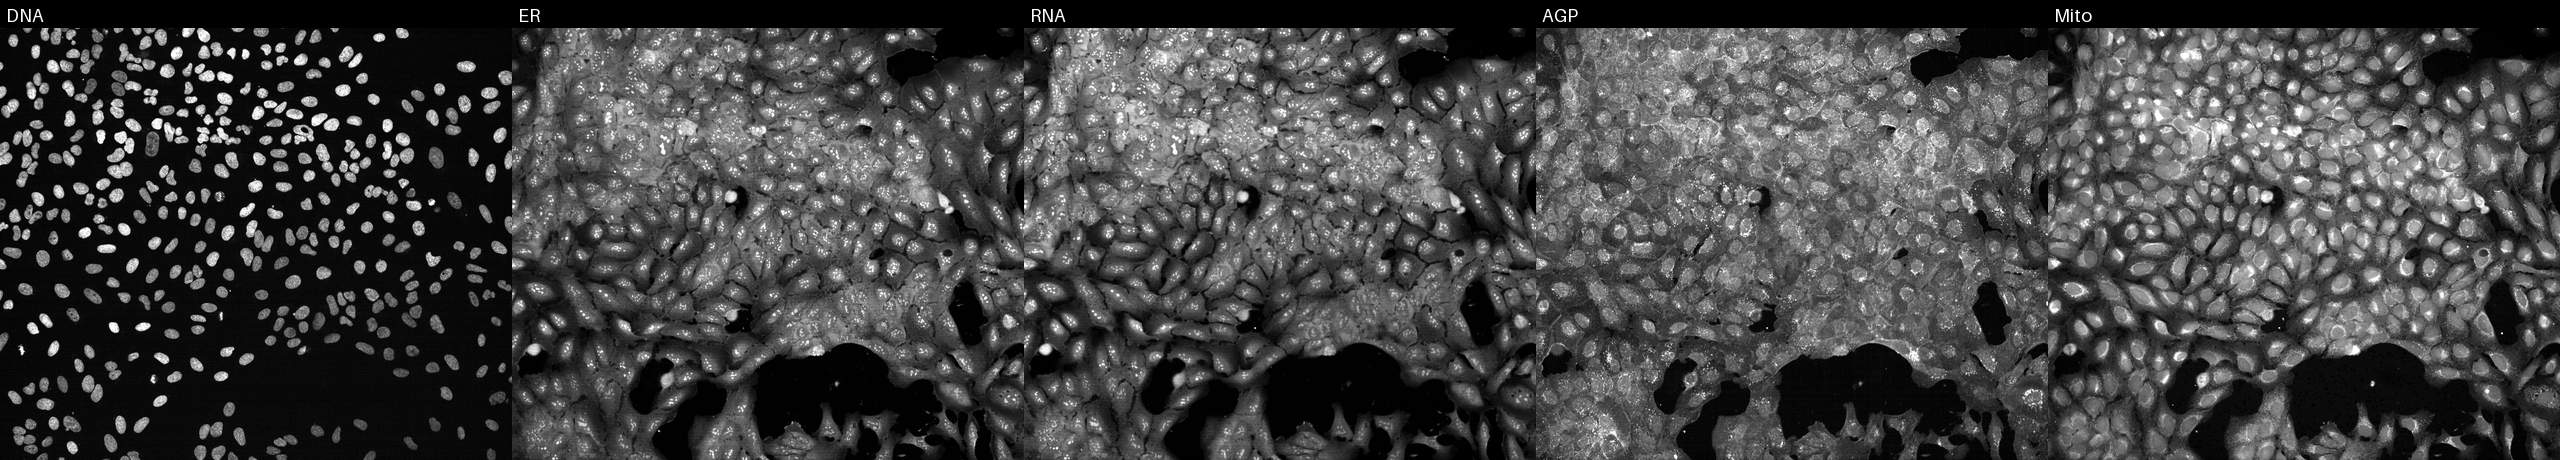
From left to right: DNA (nuclei); ER (endoplasmic reticulum); RNA (nucleoli and cytoplasmic RNA); AGP (actin cytoskeleton, Golgi, and plasma membrane); Mito (mitochondria). U2OS osteosarcoma cells following CRISPR knockout of HS3ST6. Cell Painting assay, JUMP-CP dataset.